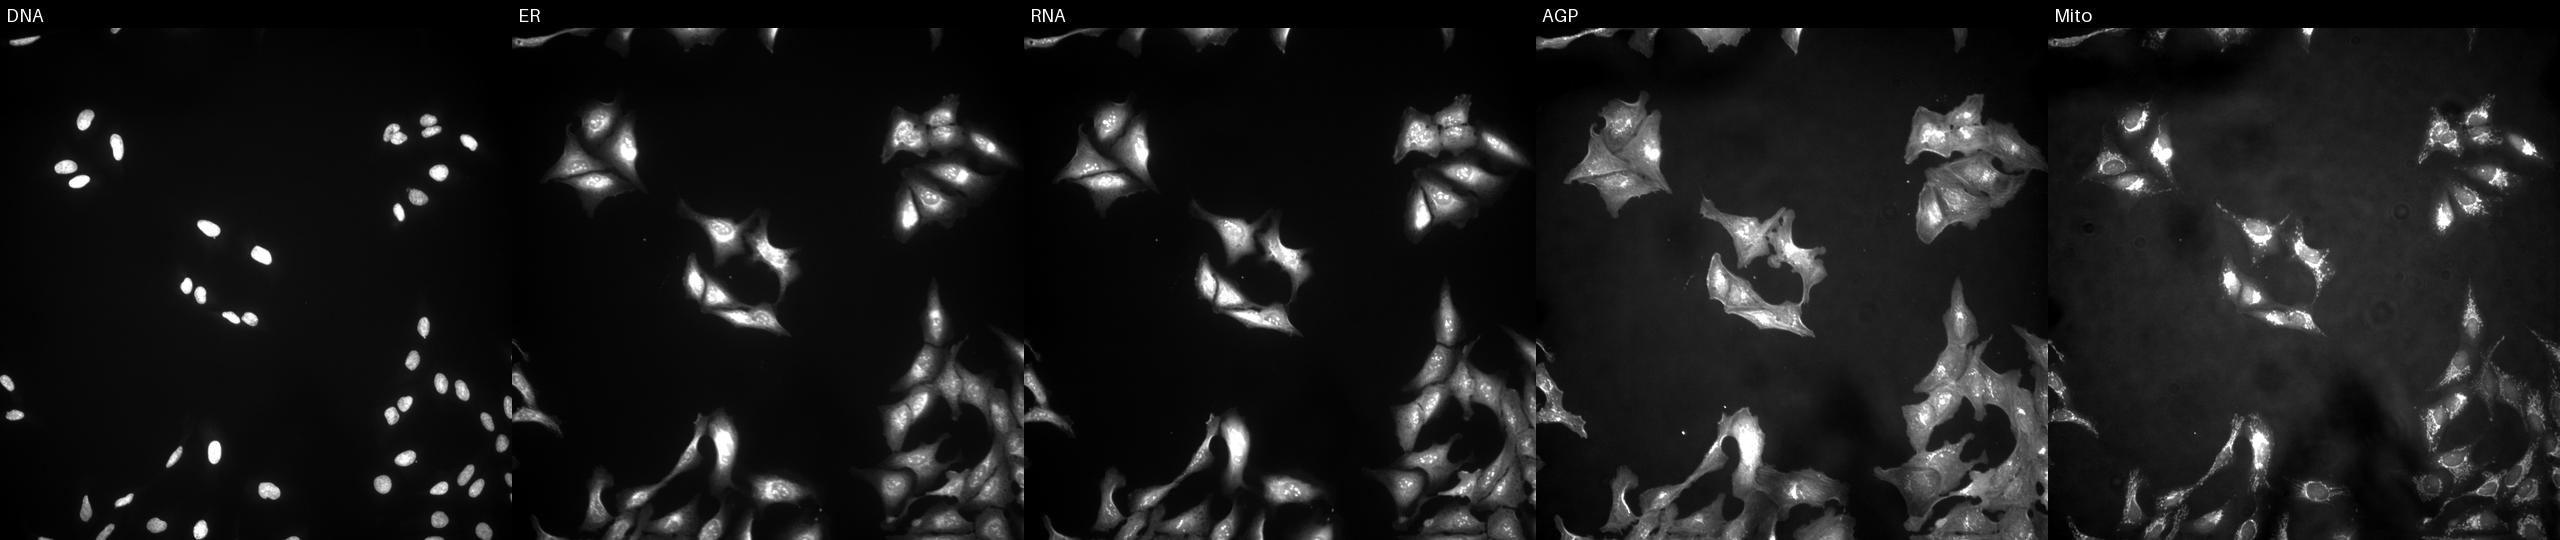
JUMP Cell Painting — ORF plate. U2OS cells overexpressing ACOT1 via ORF transduction. Channels (left→right): DNA, ER, RNA, AGP, and Mito.